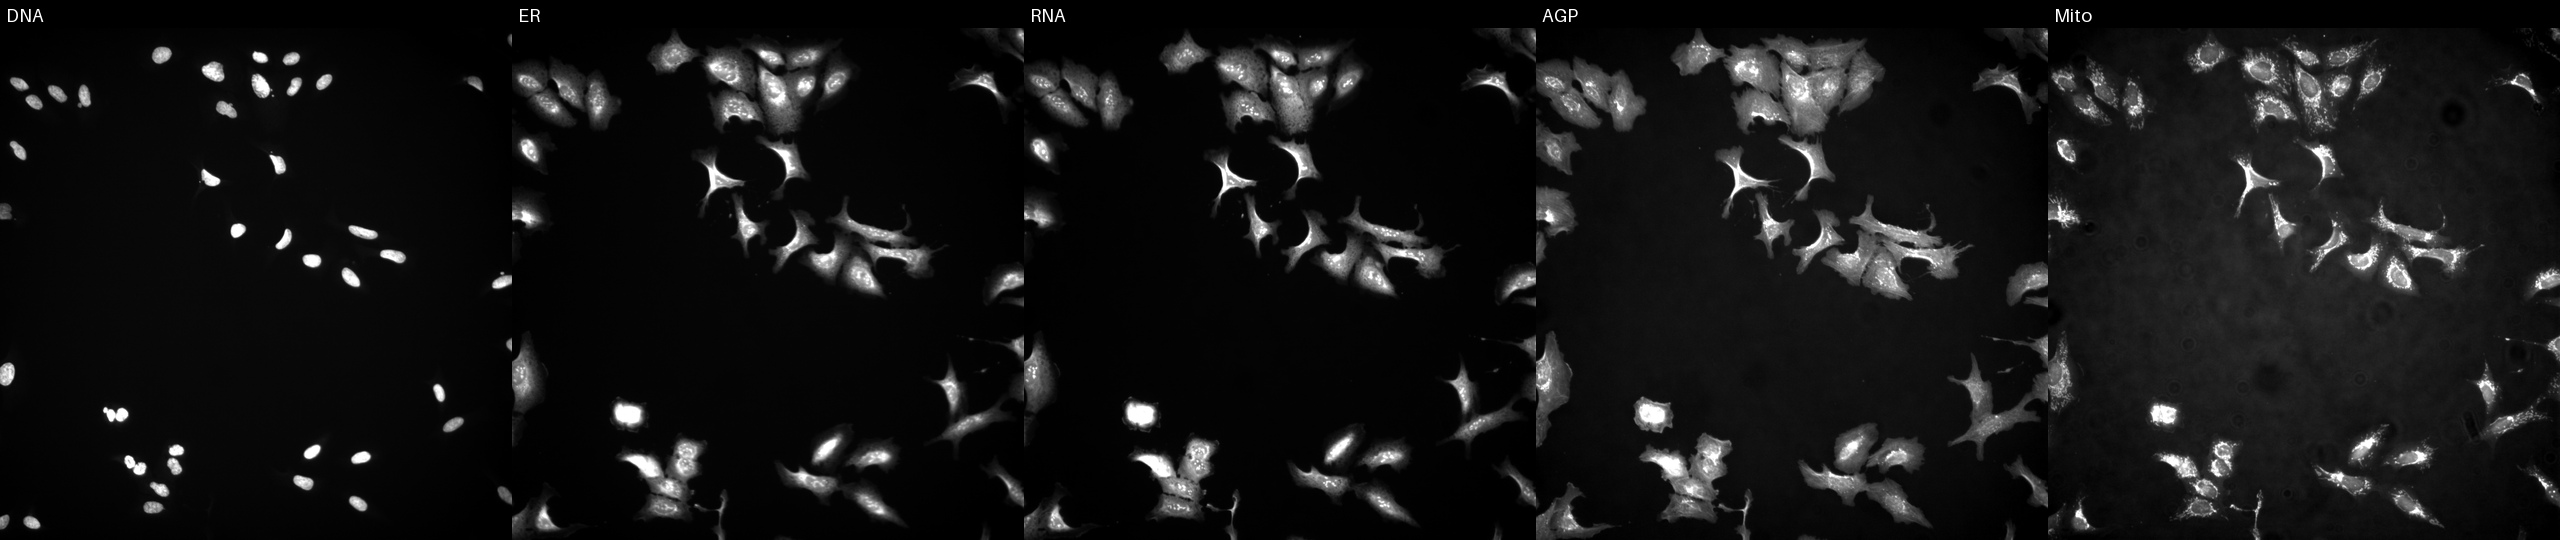
High-content fluorescence microscopy (Cell Painting). Cell line: U2OS. Perturbation: with MAEA overexpressed (ORF) (JUMP id JCP2022_910705). Panels show, left to right, Hoechst 33342, concanavalin A, SYTO 14, phalloidin and WGA, MitoTracker.